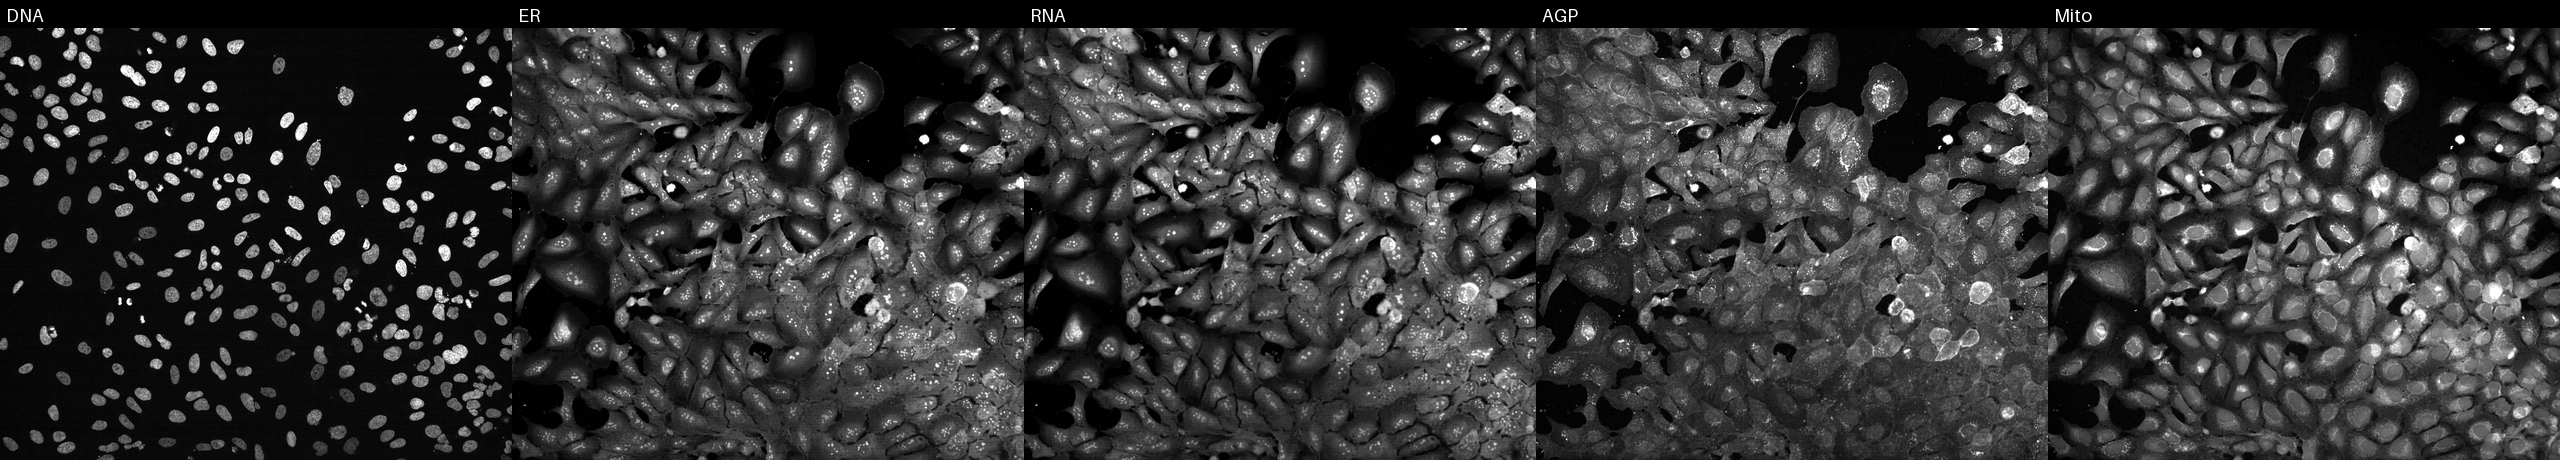
High-content fluorescence microscopy (Cell Painting). Cell line: U2OS. Perturbation: following CRISPR knockout of PCBP1. Channels (left→right): DNA (nuclei); ER (endoplasmic reticulum); RNA (nucleoli and cytoplasmic RNA); AGP (actin cytoskeleton, Golgi, and plasma membrane); Mito (mitochondria).